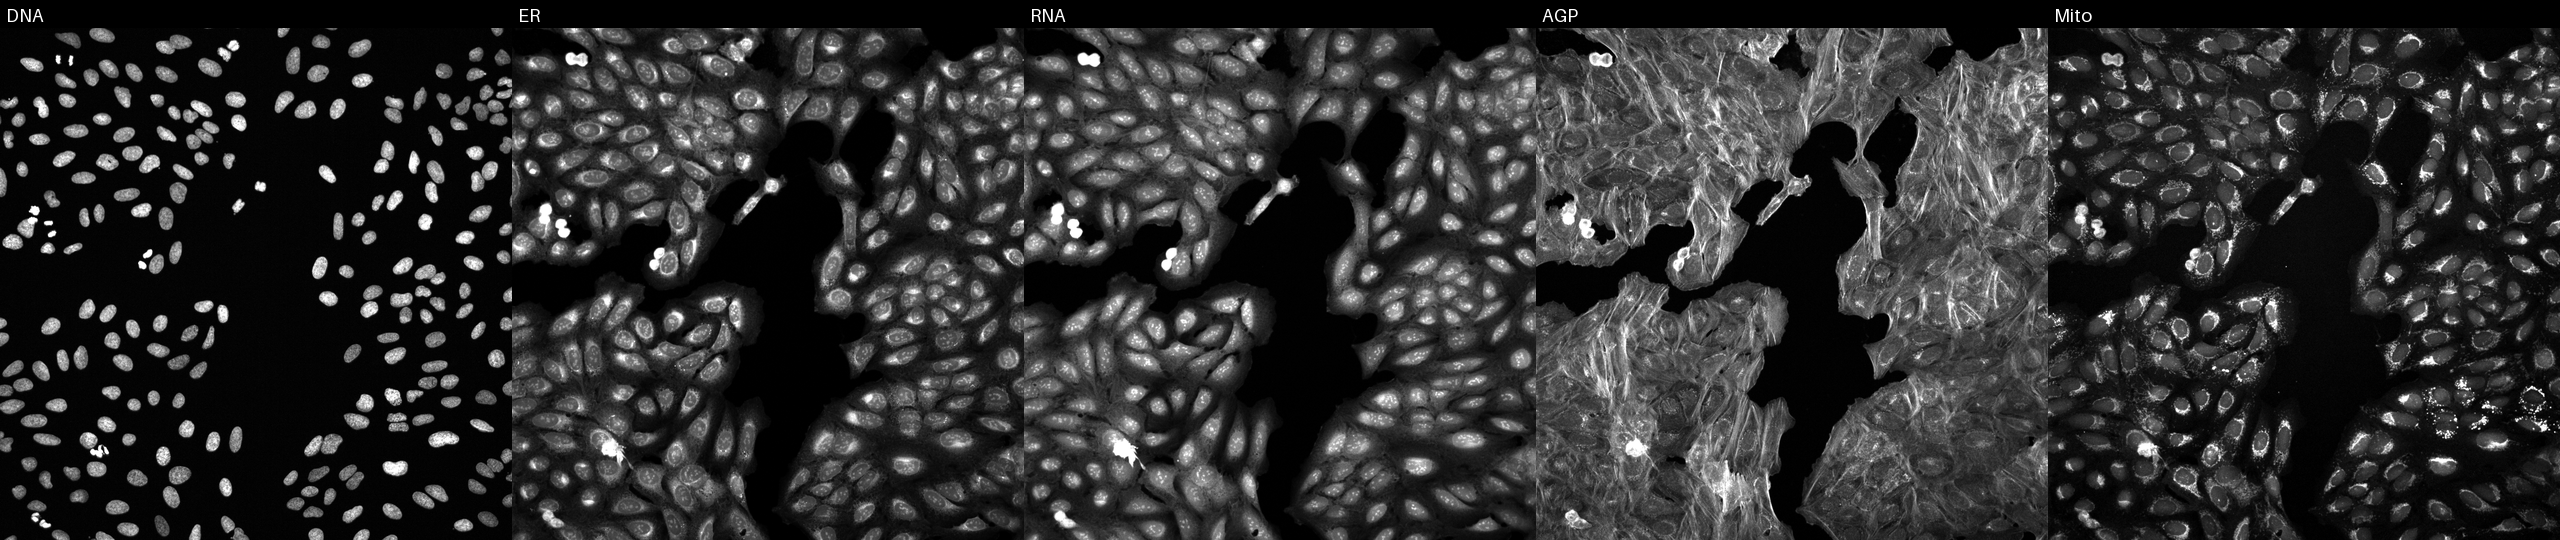
High-content fluorescence microscopy (Cell Painting). Cell line: U2OS. Perturbation: exposed to a small-molecule compound (InChIKey SEZLHKWNNGQNRB-UHFFFAOYSA-N) [SMILES: CCCNC(=O)c1cc(C)nc2onc(-c3ccccc3F)c12]. The five panels, left to right, show DNA, ER, RNA, AGP, and Mito. Source 6, plate 110000293082, well D13.